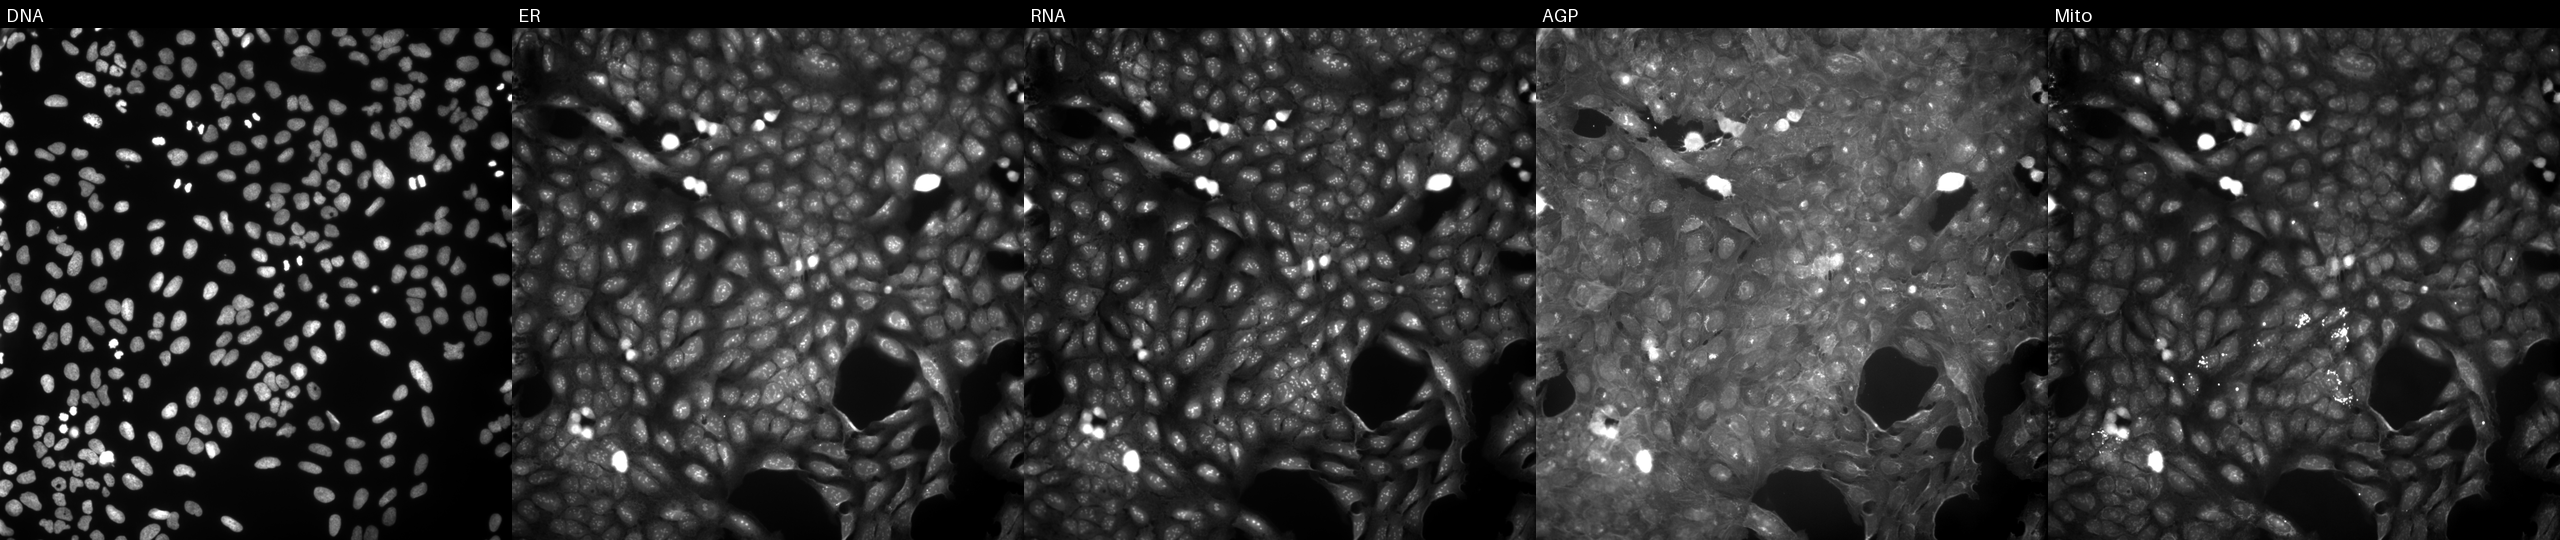
High-content fluorescence microscopy (Cell Painting). Cell line: U2OS. Perturbation: perturbed with a small-molecule compound (InChIKey JYIIKSVUAHJCHP-UHFFFAOYSA-N). From left to right: Hoechst 33342, concanavalin A, SYTO 14, phalloidin and WGA, MitoTracker.